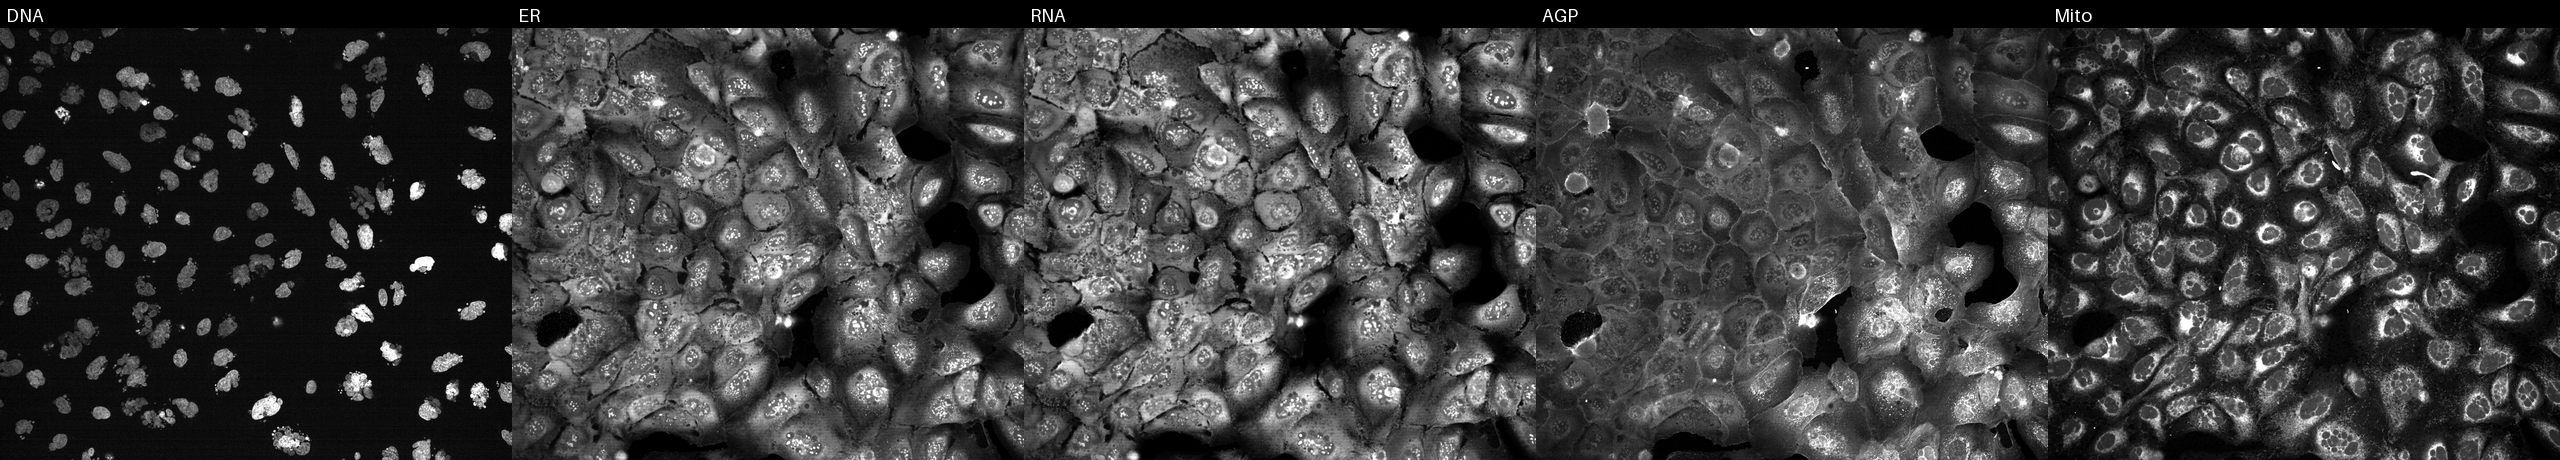
Five-channel Cell Painting image of U2OS cells exposed to the positive-control compound AMG900. Panels show, left to right, Hoechst 33342, concanavalin A, SYTO 14, phalloidin and WGA, MitoTracker.